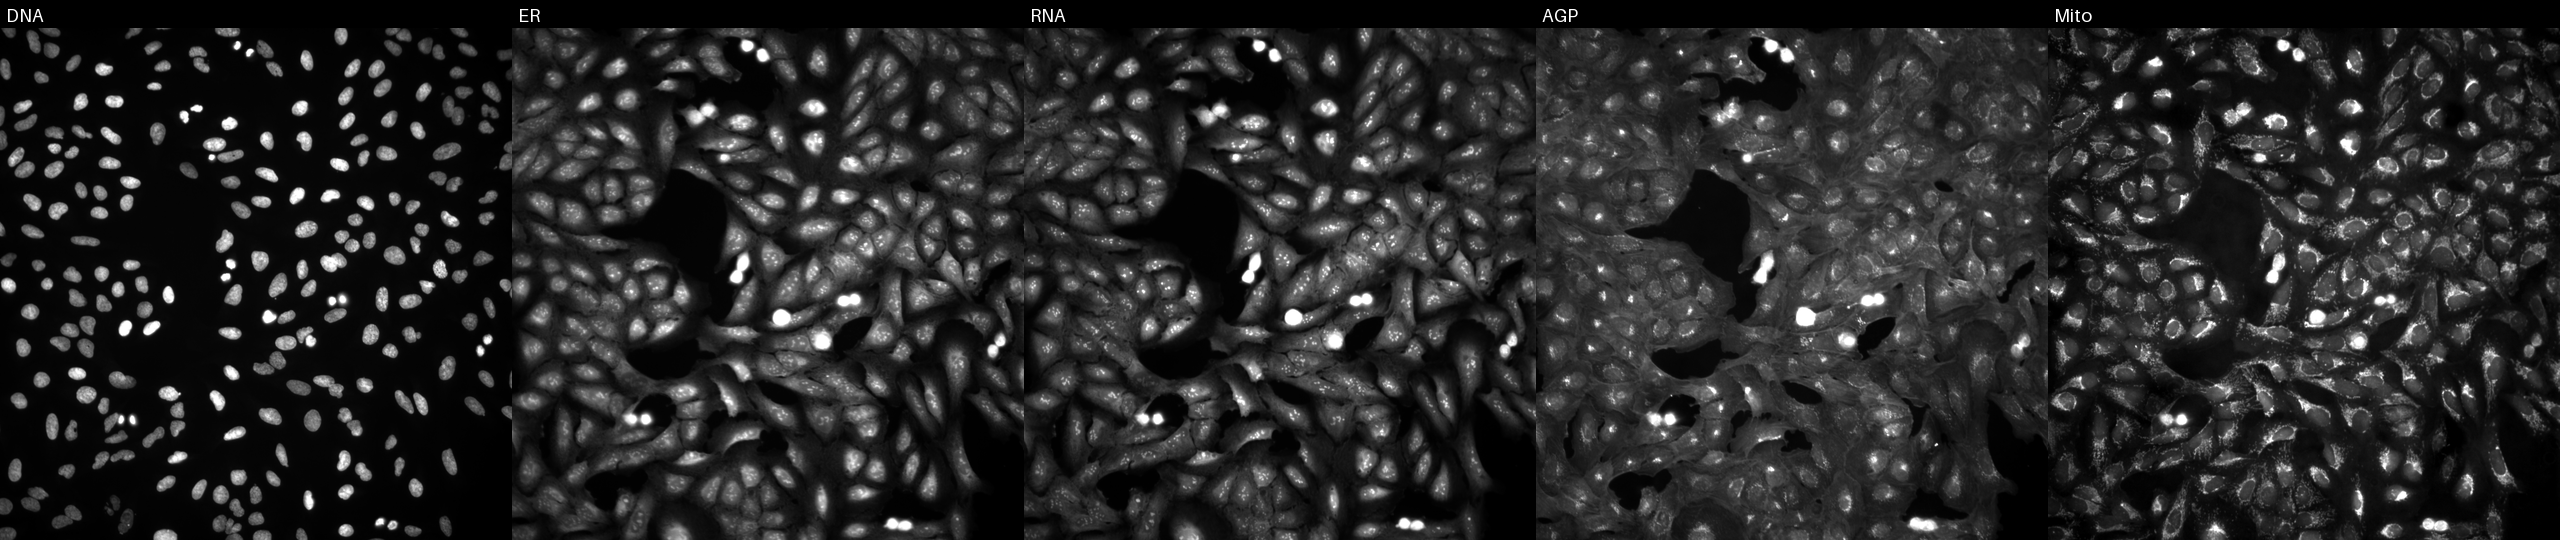
U2OS cells, Cell Painting assay, untreated (empty-well control) (JUMP id JCP2022_999999). Channels (left→right): DNA (nuclei); ER (endoplasmic reticulum); RNA (nucleoli and cytoplasmic RNA); AGP (actin cytoskeleton, Golgi, and plasma membrane); Mito (mitochondria). Each panel is percentile-stretched 16-bit fluorescence.